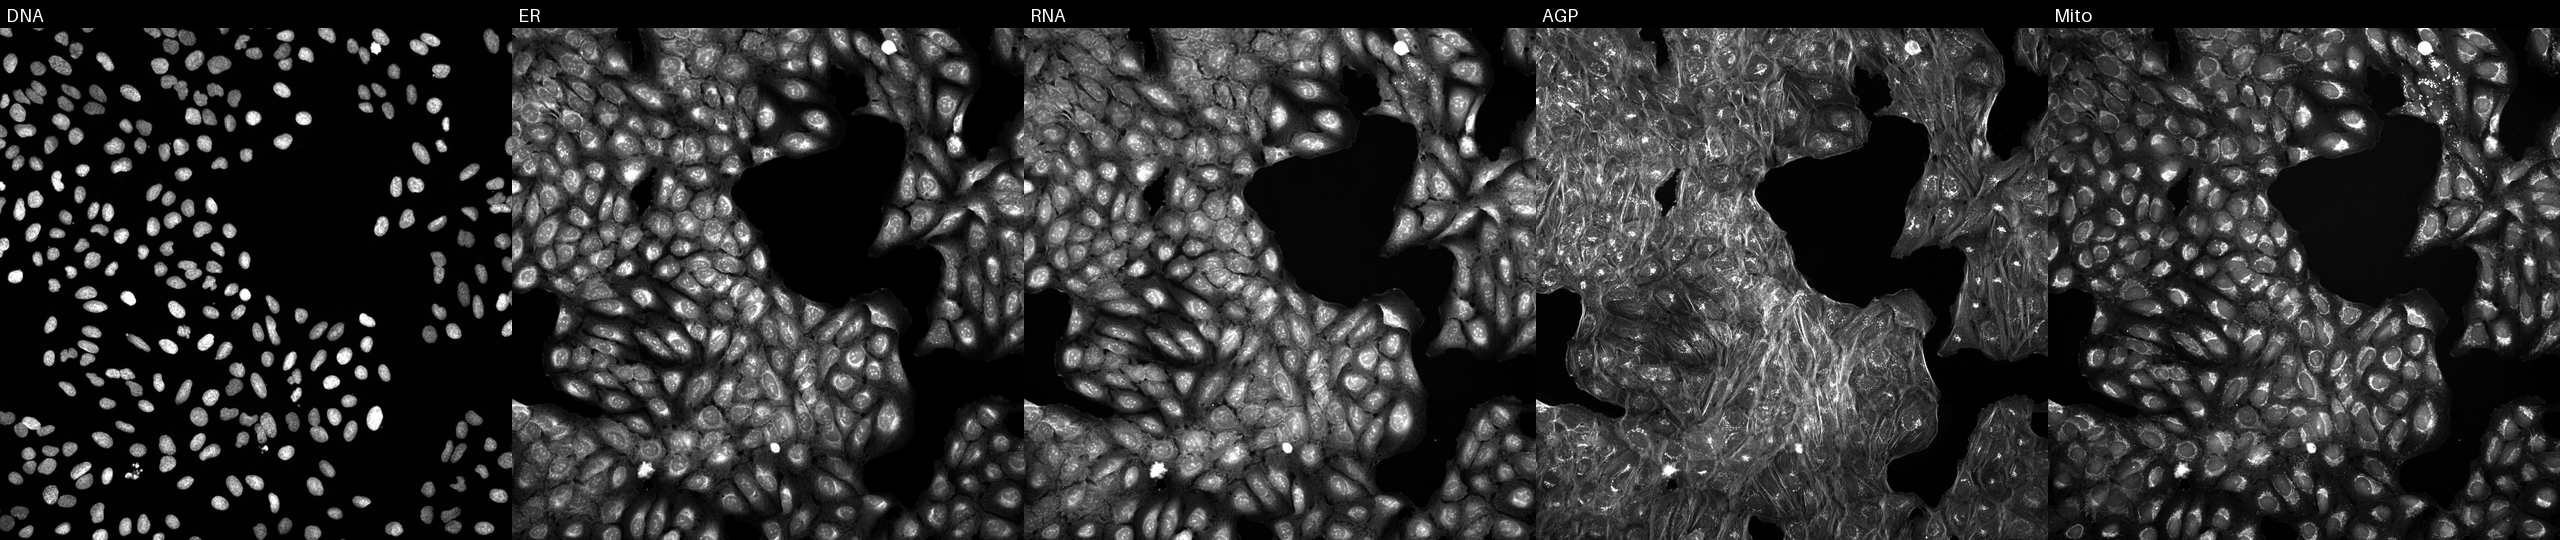
This image strip shows the five Cell Painting channels for a single field of U2OS cells exposed to the positive-control compound quinidine. Panels show, left to right, Hoechst 33342, concanavalin A, SYTO 14, phalloidin and WGA, MitoTracker. Source 5, plate ACPJUM012, well H12.